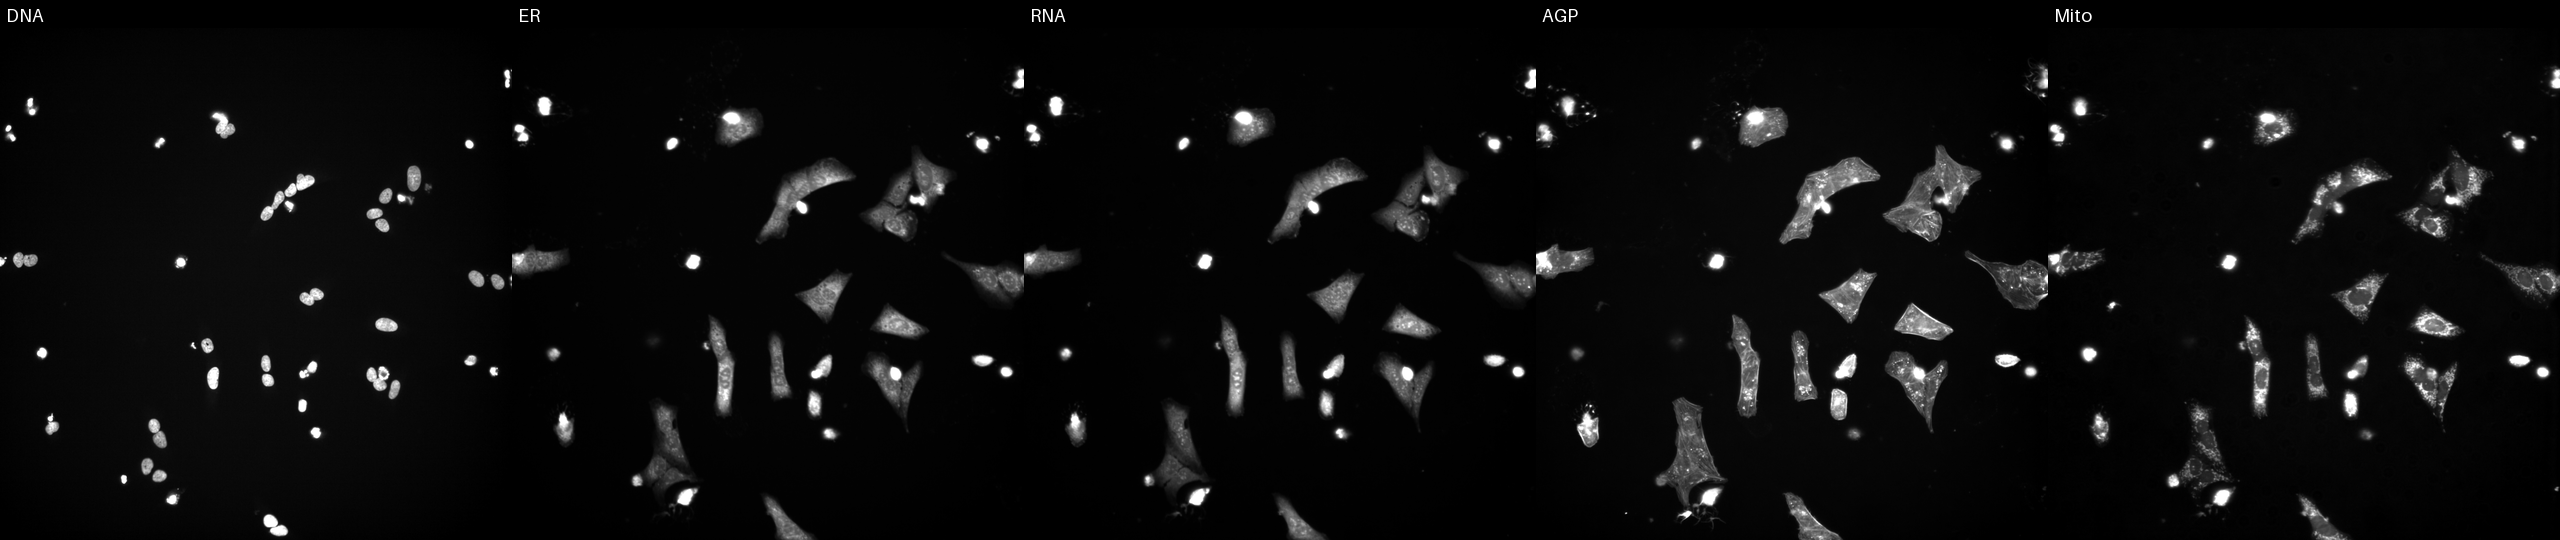
Channels (left→right): DNA, ER, RNA, AGP, and Mito. U2OS osteosarcoma cells perturbed with a small-molecule compound [SMILES: Cc1ccc(C(=O)Nc2ccc(CN3CCN(C)CC3)c(C(F)(F)F)c2)cc1C#Cc1cnc2cccnn12] (JUMP id JCP2022_068713). Cell Painting assay, JUMP-CP dataset.